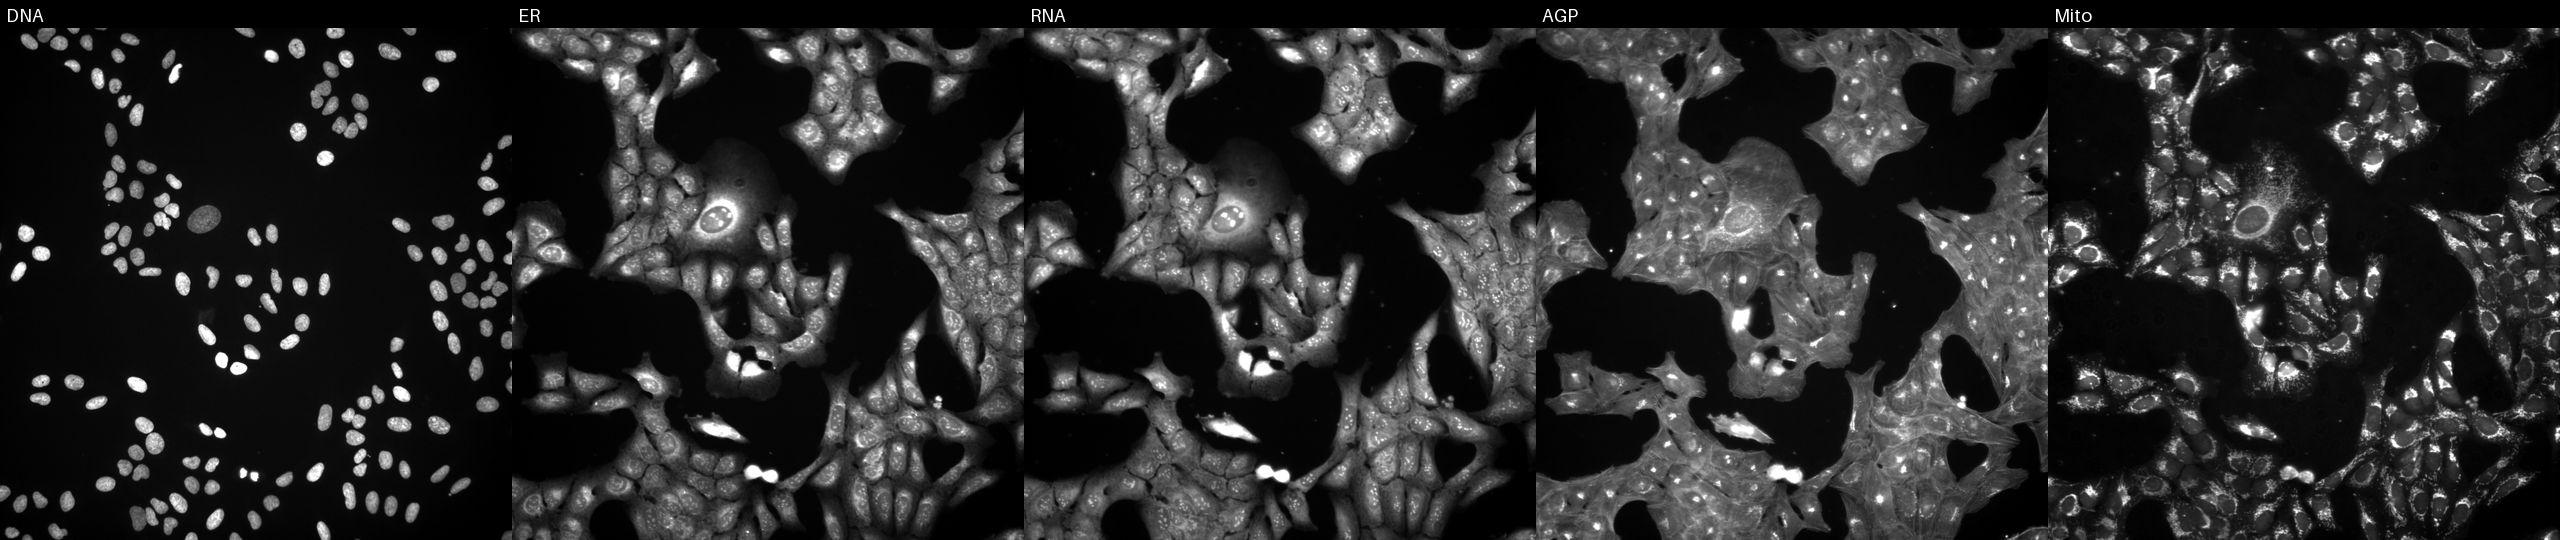
High-content fluorescence microscopy (Cell Painting). Cell line: U2OS. Perturbation: treated with DMSO vehicle only (negative control) (JUMP id JCP2022_033924). From left to right: DNA (nuclei); ER (endoplasmic reticulum); RNA (nucleoli and cytoplasmic RNA); AGP (actin cytoskeleton, Golgi, and plasma membrane); Mito (mitochondria). Source 3, plate JCPQC052, well K14.